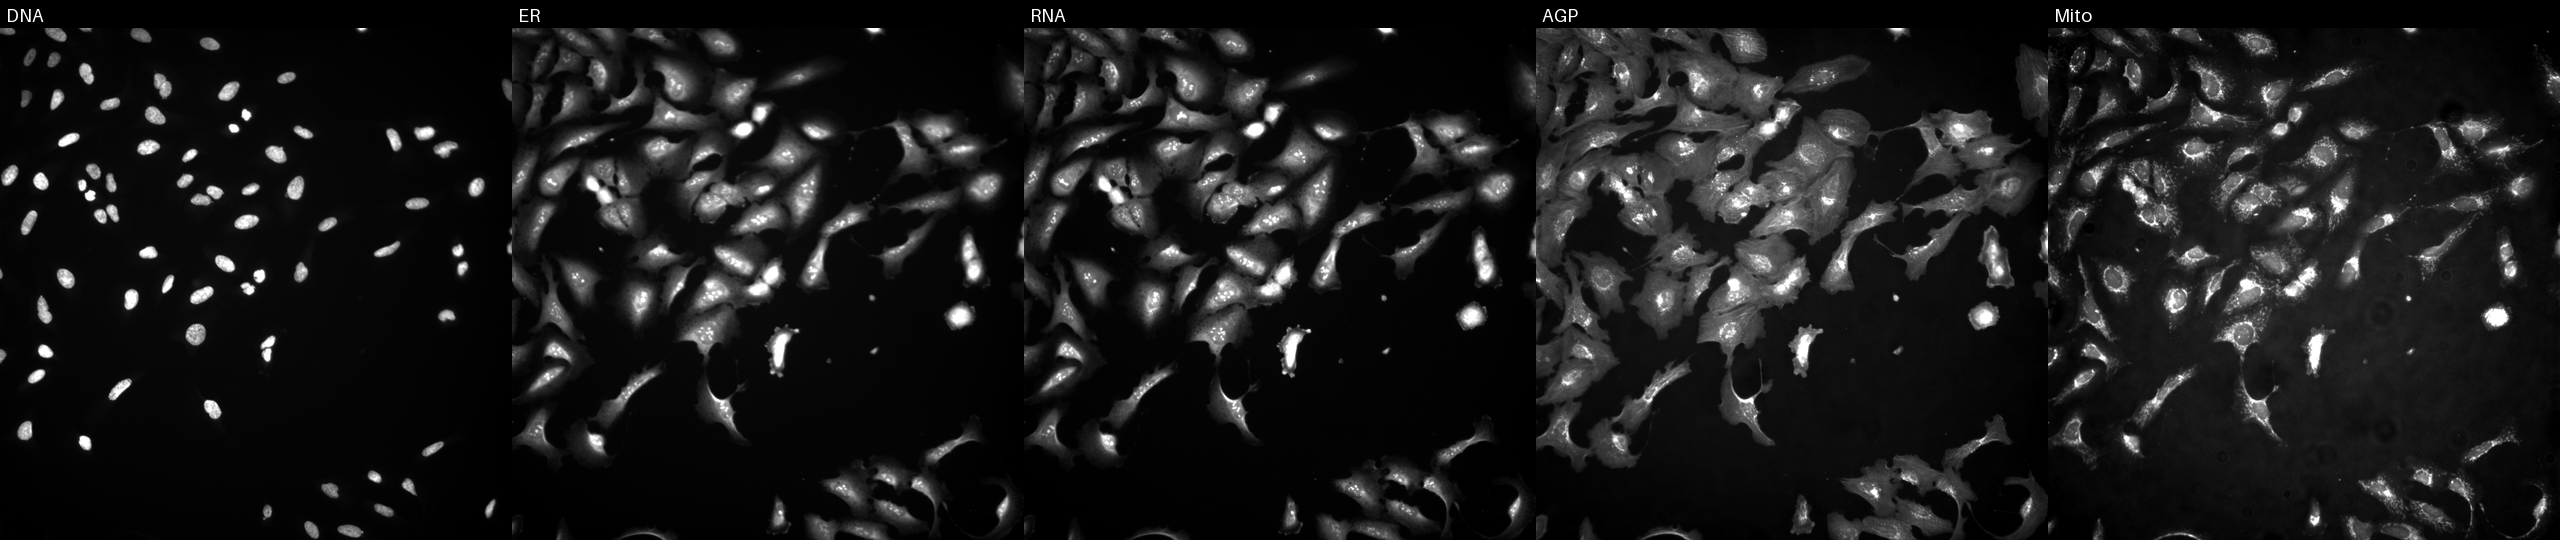
Panels show, left to right, DNA, ER, RNA, AGP, and Mito. U2OS osteosarcoma cells overexpressing ZSCAN29 via ORF transduction. Cell Painting assay, JUMP-CP dataset.